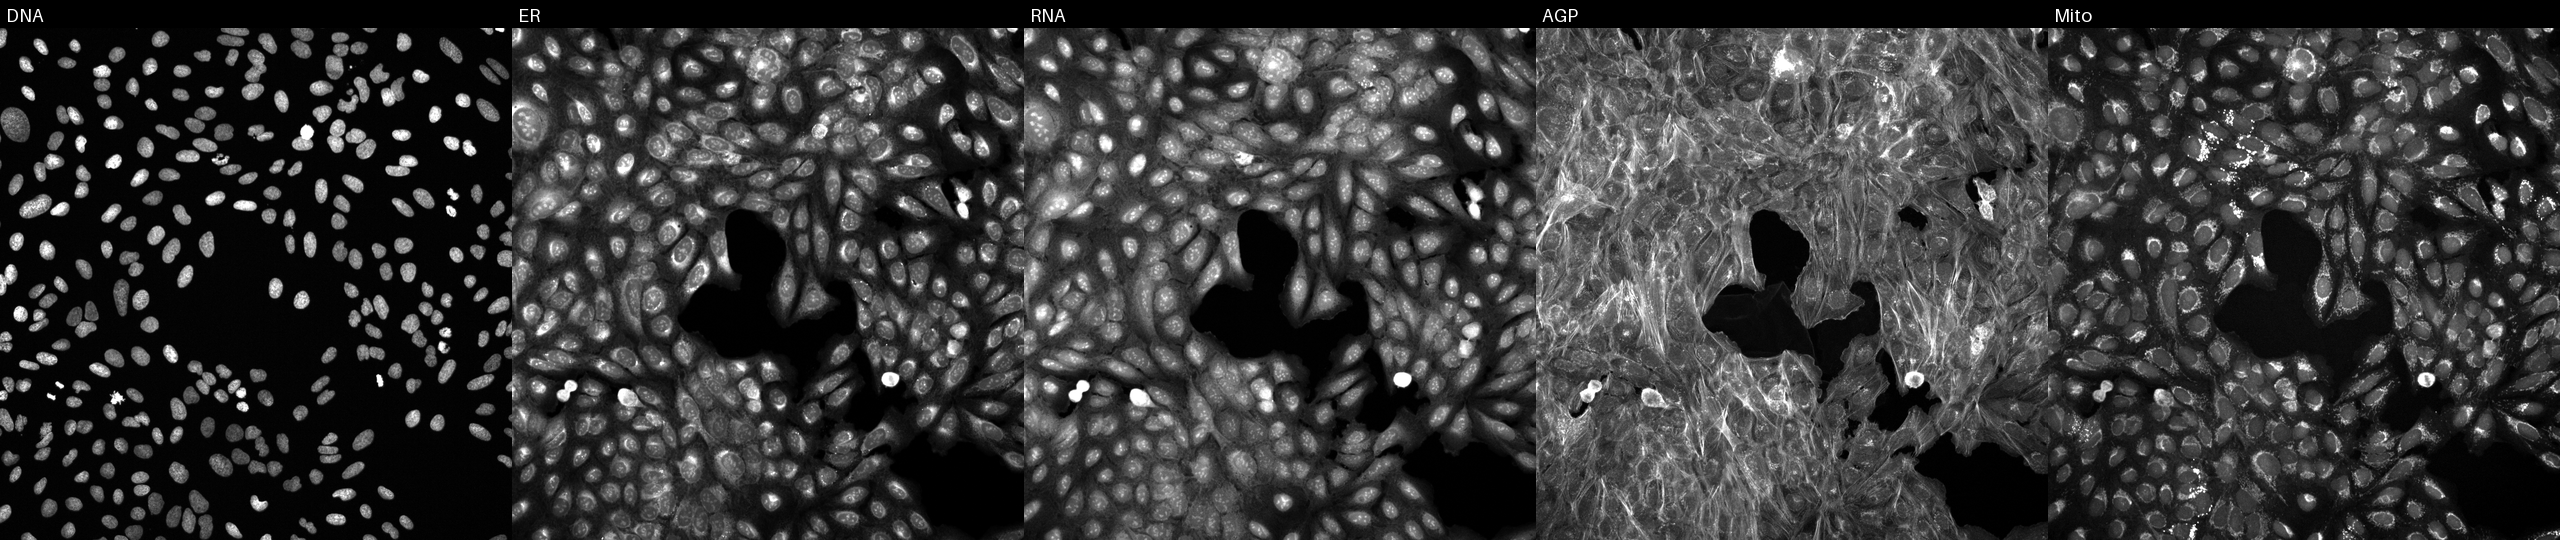
High-content fluorescence microscopy (Cell Painting). Cell line: U2OS. Perturbation: exposed to a small-molecule compound (InChIKey JPGQOUSTVILISH-UHFFFAOYSA-N). The five panels, left to right, show Hoechst 33342, concanavalin A, SYTO 14, phalloidin and WGA, MitoTracker.